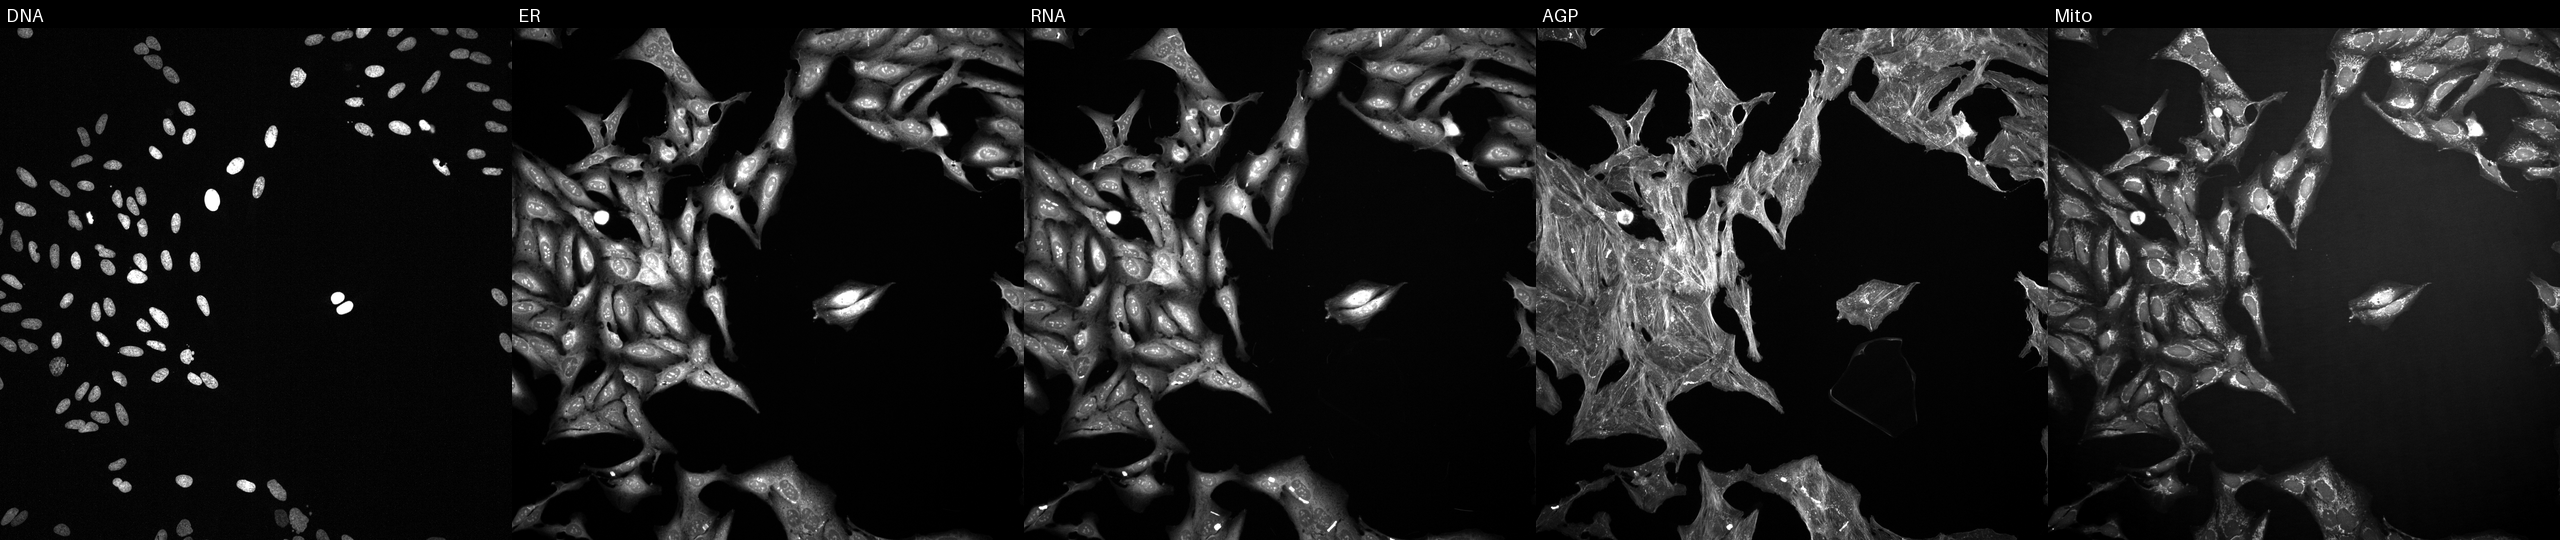
U2OS cells, Cell Painting assay, treated with a small-molecule compound (InChIKey KAJXOWFGKYKMMZ-UHFFFAOYSA-N). From left to right: DNA, ER, RNA, AGP, and Mito. Each panel is percentile-stretched 16-bit fluorescence. Source 2, plate 1053597936, well M23.